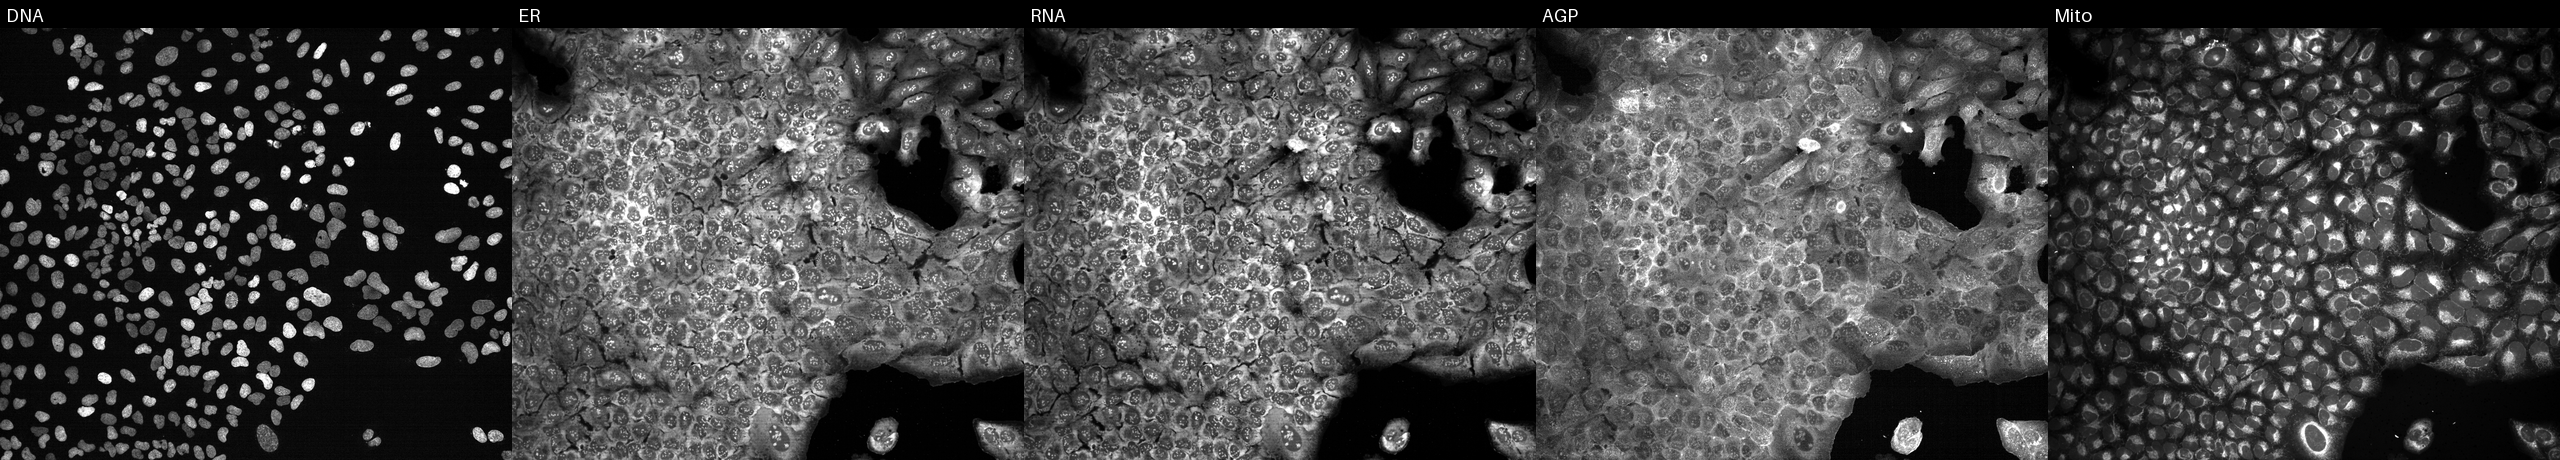
This image strip shows the five Cell Painting channels for a single field of U2OS cells with PLCG2 knocked out by CRISPR (JUMP id JCP2022_805251). The five panels, left to right, show Hoechst 33342, concanavalin A, SYTO 14, phalloidin and WGA, MitoTracker. Source 13, plate CP-CC9-R2-02, well H14.